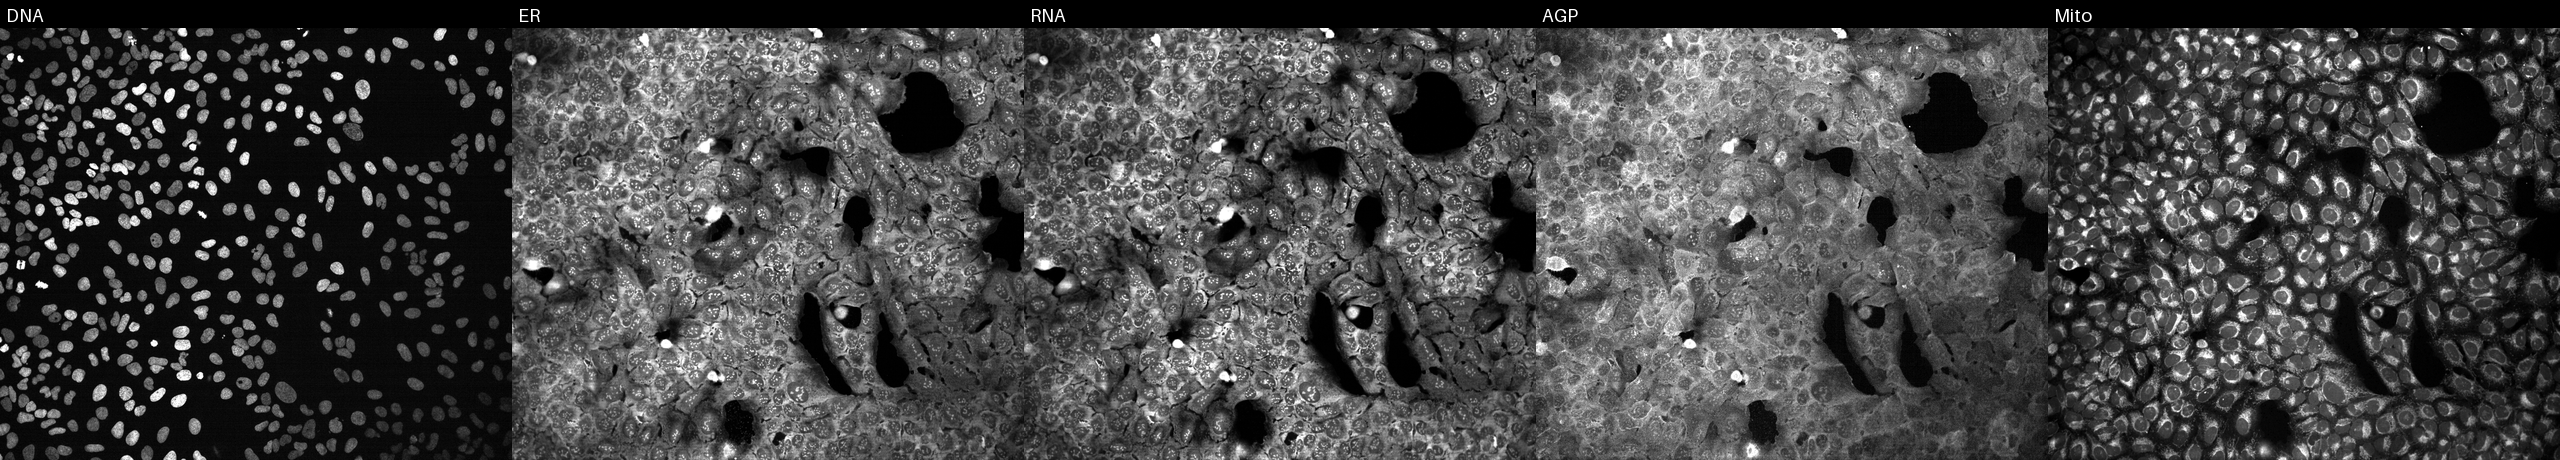
High-content fluorescence microscopy (Cell Painting). Cell line: U2OS. Perturbation: with a non-targeting CRISPR guide (negative control). Panels show, left to right, DNA, ER, RNA, AGP, and Mito.